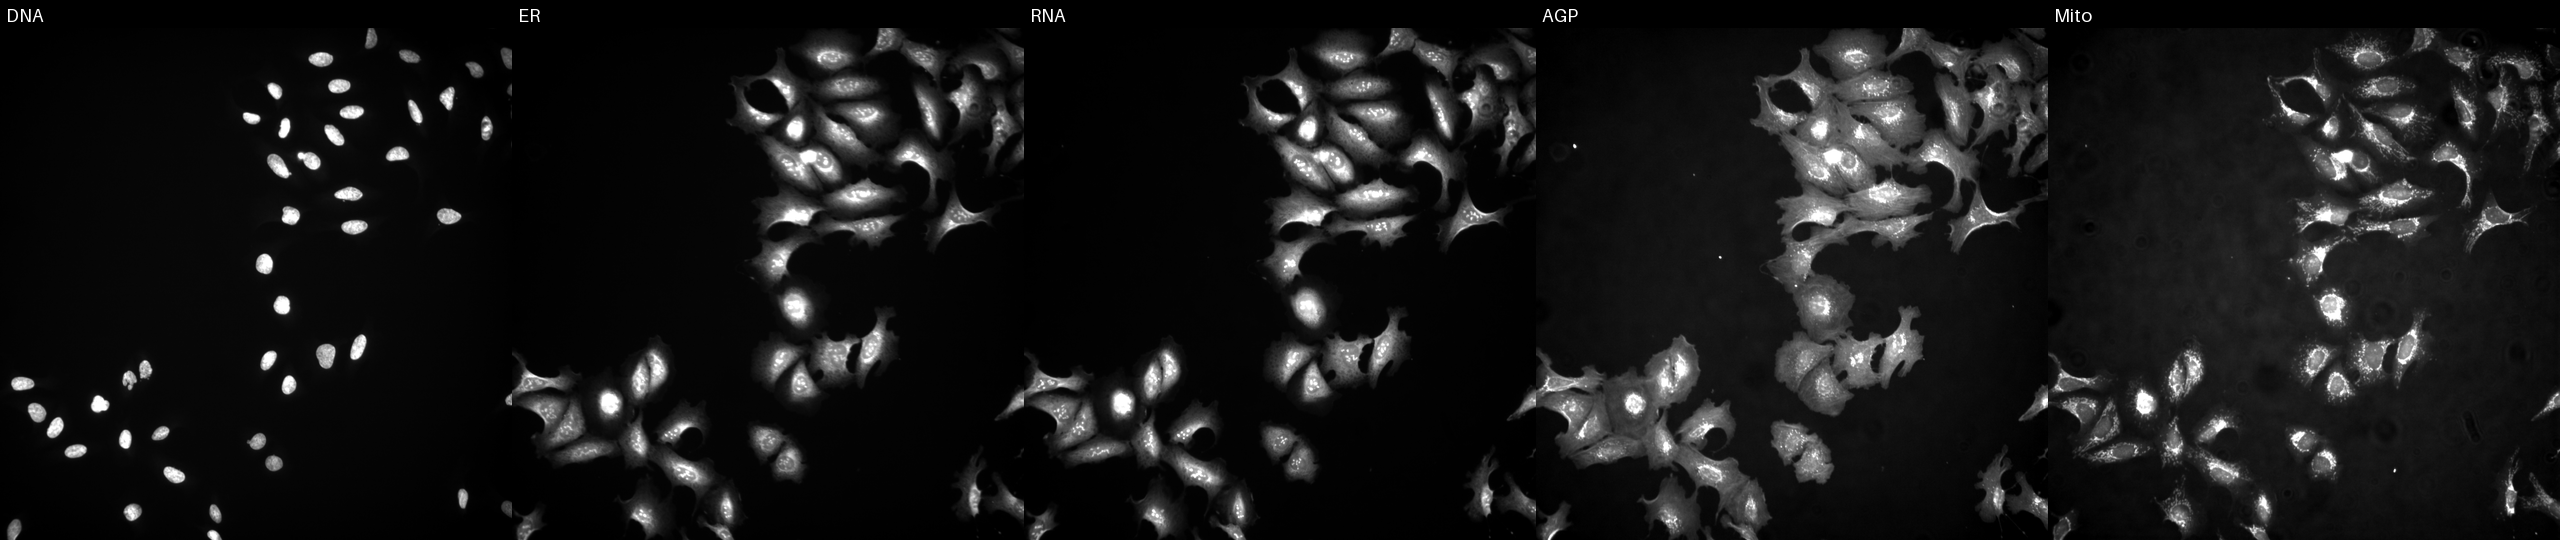
Five-channel Cell Painting image of U2OS cells transduced with an ORF construct for RPS3. The five panels, left to right, show DNA (nuclei); ER (endoplasmic reticulum); RNA (nucleoli and cytoplasmic RNA); AGP (actin cytoskeleton, Golgi, and plasma membrane); Mito (mitochondria). Source 4, plate BR00124787, well H12.